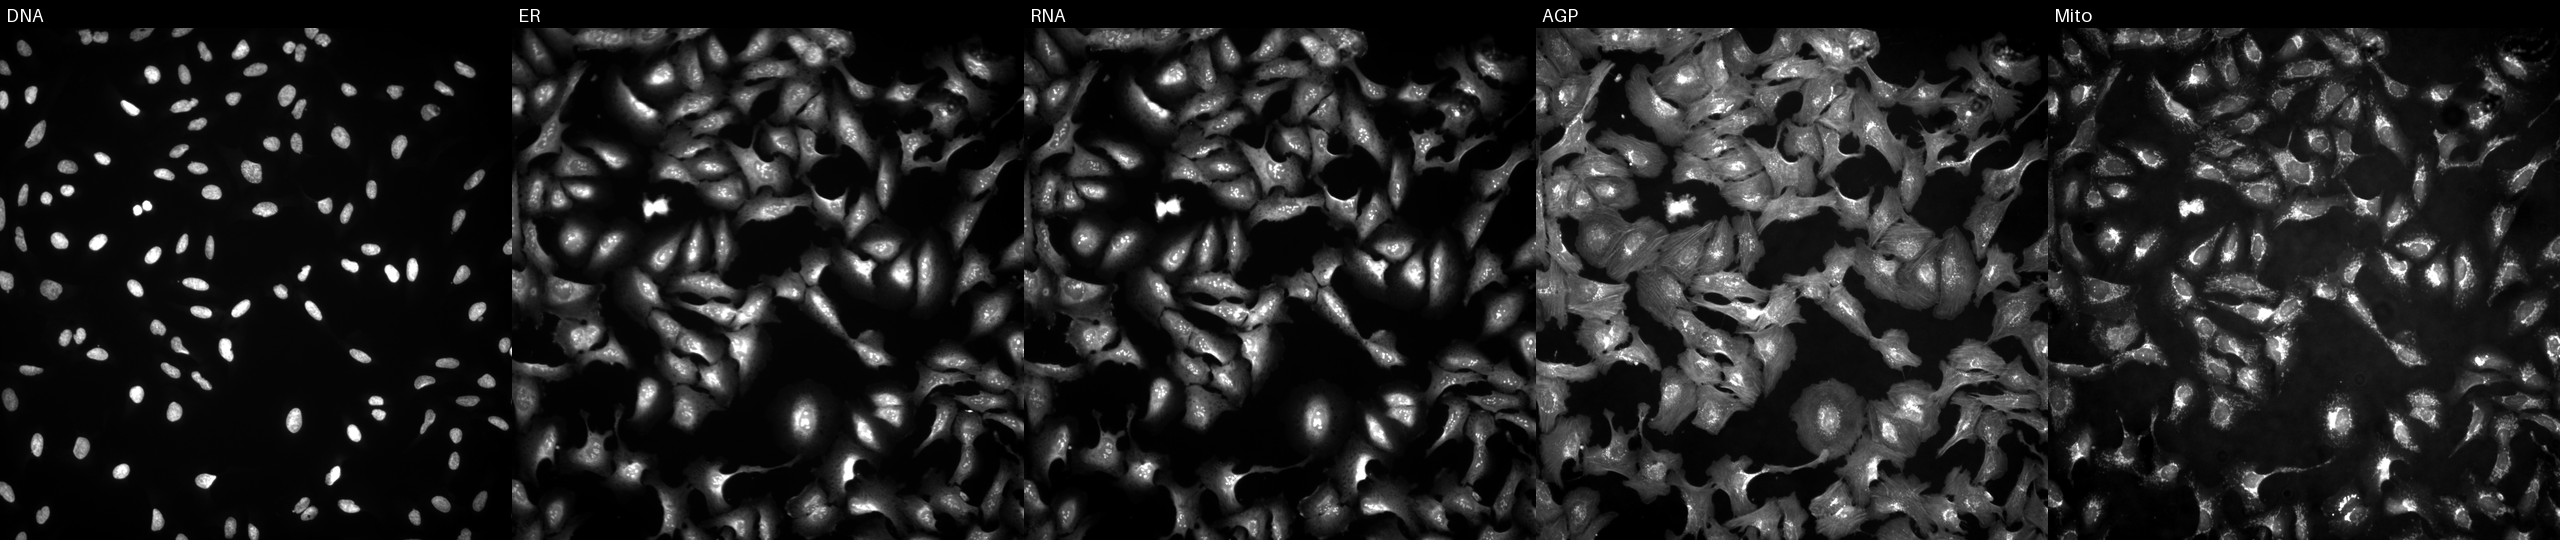
Channels (left→right): DNA (nuclei); ER (endoplasmic reticulum); RNA (nucleoli and cytoplasmic RNA); AGP (actin cytoskeleton, Golgi, and plasma membrane); Mito (mitochondria). U2OS osteosarcoma cells overexpressing SPC25 via ORF transduction (JUMP id JCP2022_903586). Cell Painting assay, JUMP-CP dataset.